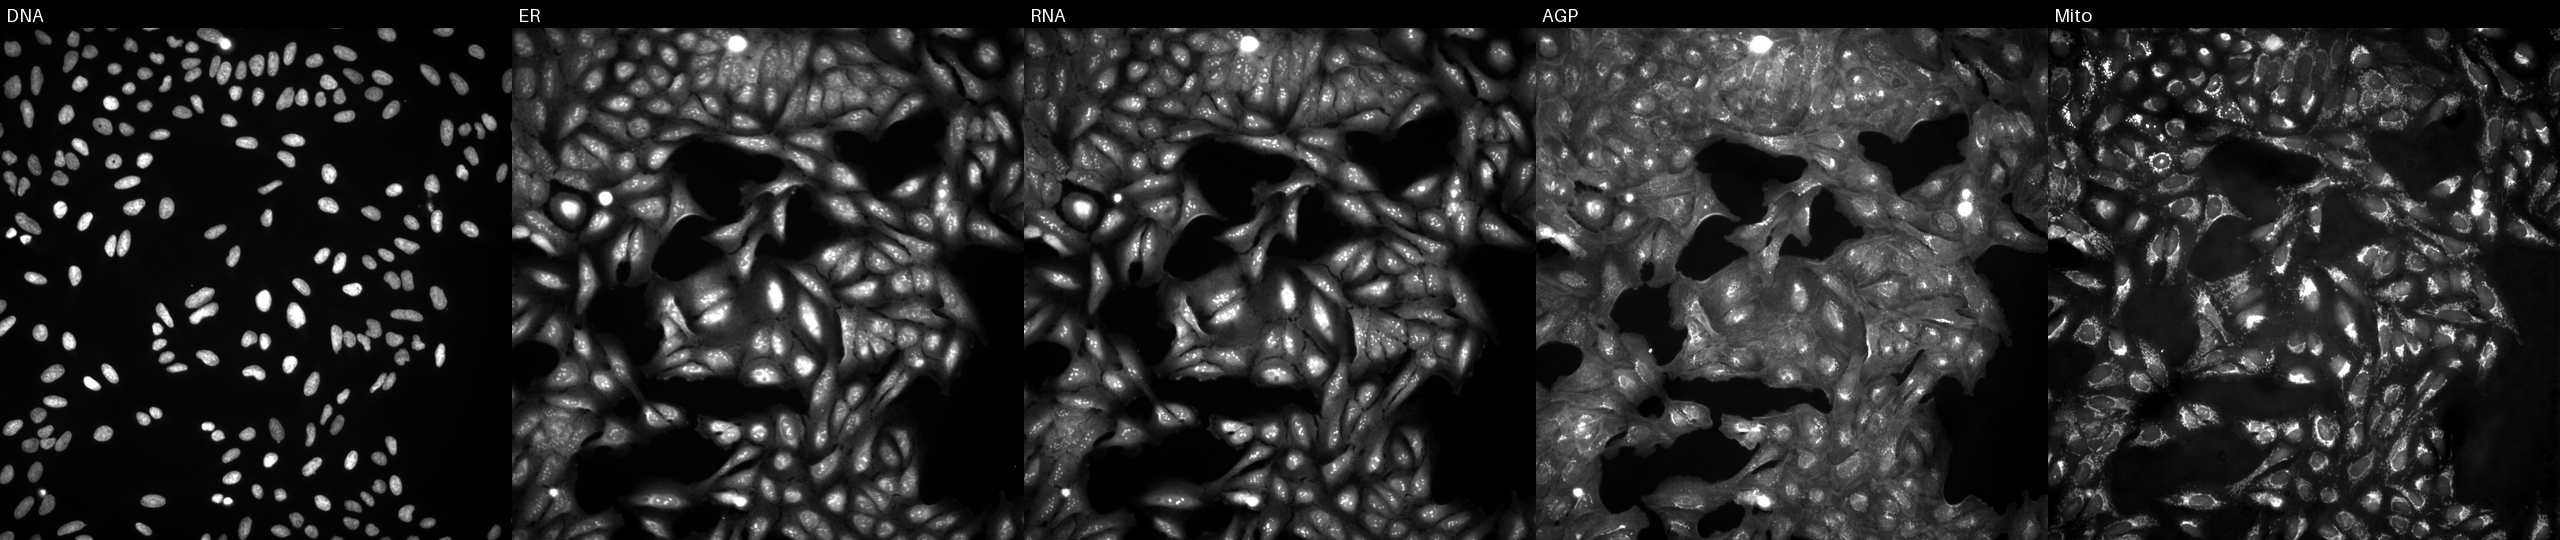
JUMP Cell Painting — ORF plate. U2OS cells in an empty control well (no perturbation). Panels show, left to right, DNA (nuclei); ER (endoplasmic reticulum); RNA (nucleoli and cytoplasmic RNA); AGP (actin cytoskeleton, Golgi, and plasma membrane); Mito (mitochondria).